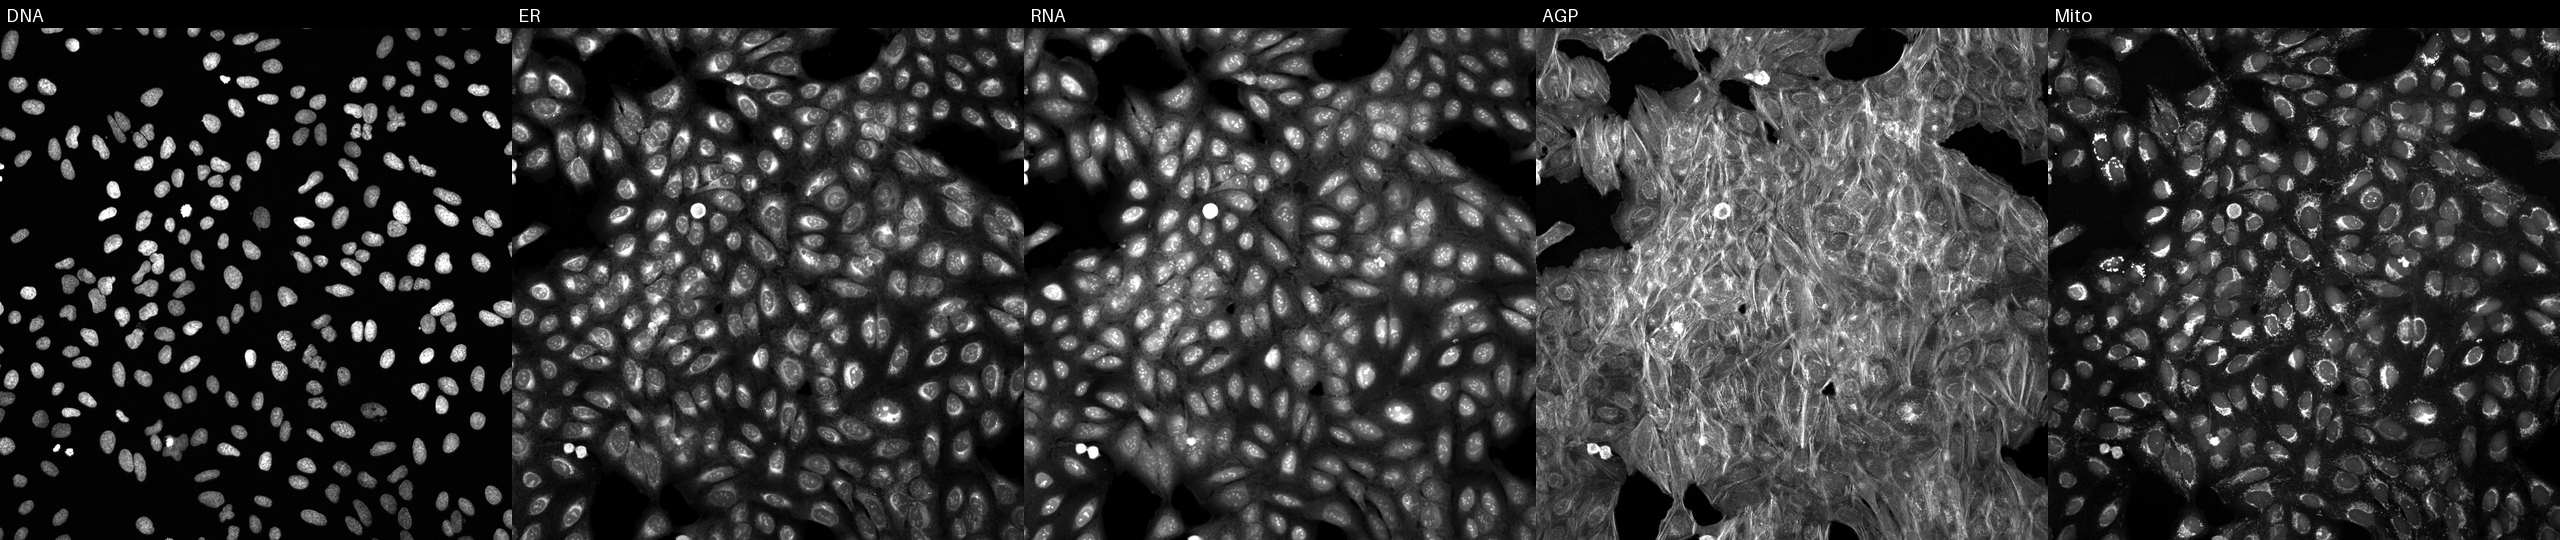
High-content fluorescence microscopy (Cell Painting). Cell line: U2OS. Perturbation: exposed to DMSO alone as a negative control. The five panels, left to right, show Hoechst 33342, concanavalin A, SYTO 14, phalloidin and WGA, MitoTracker.